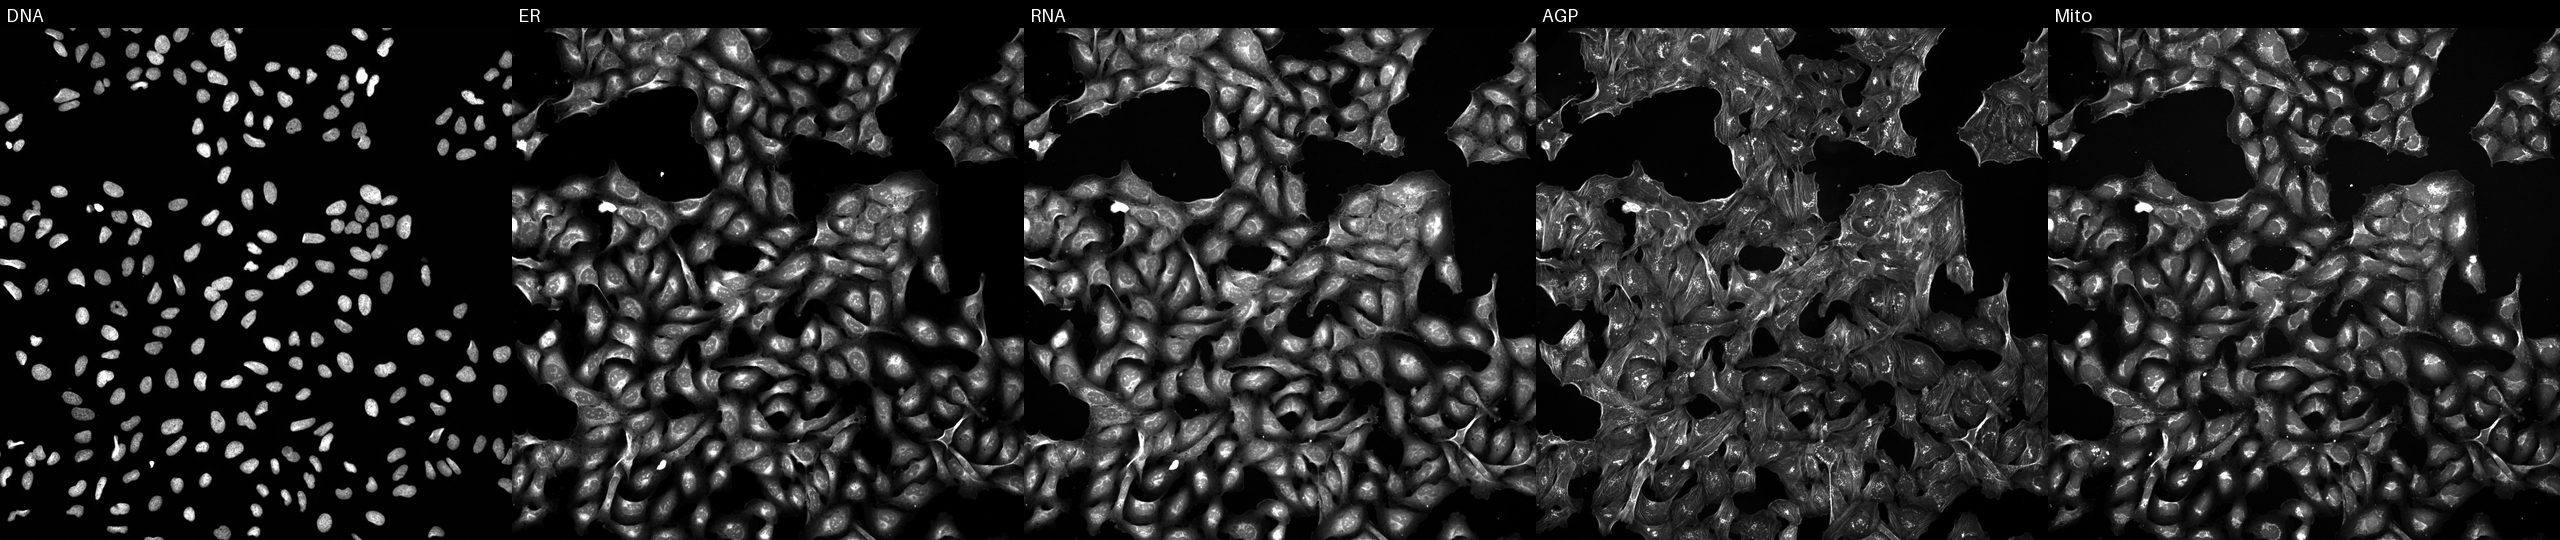
JUMP Cell Painting — COMPOUND plate. U2OS cells treated with NVS-PAK1-1 (positive-control compound) (JUMP id JCP2022_064022). Panels show, left to right, Hoechst 33342, concanavalin A, SYTO 14, phalloidin and WGA, MitoTracker.